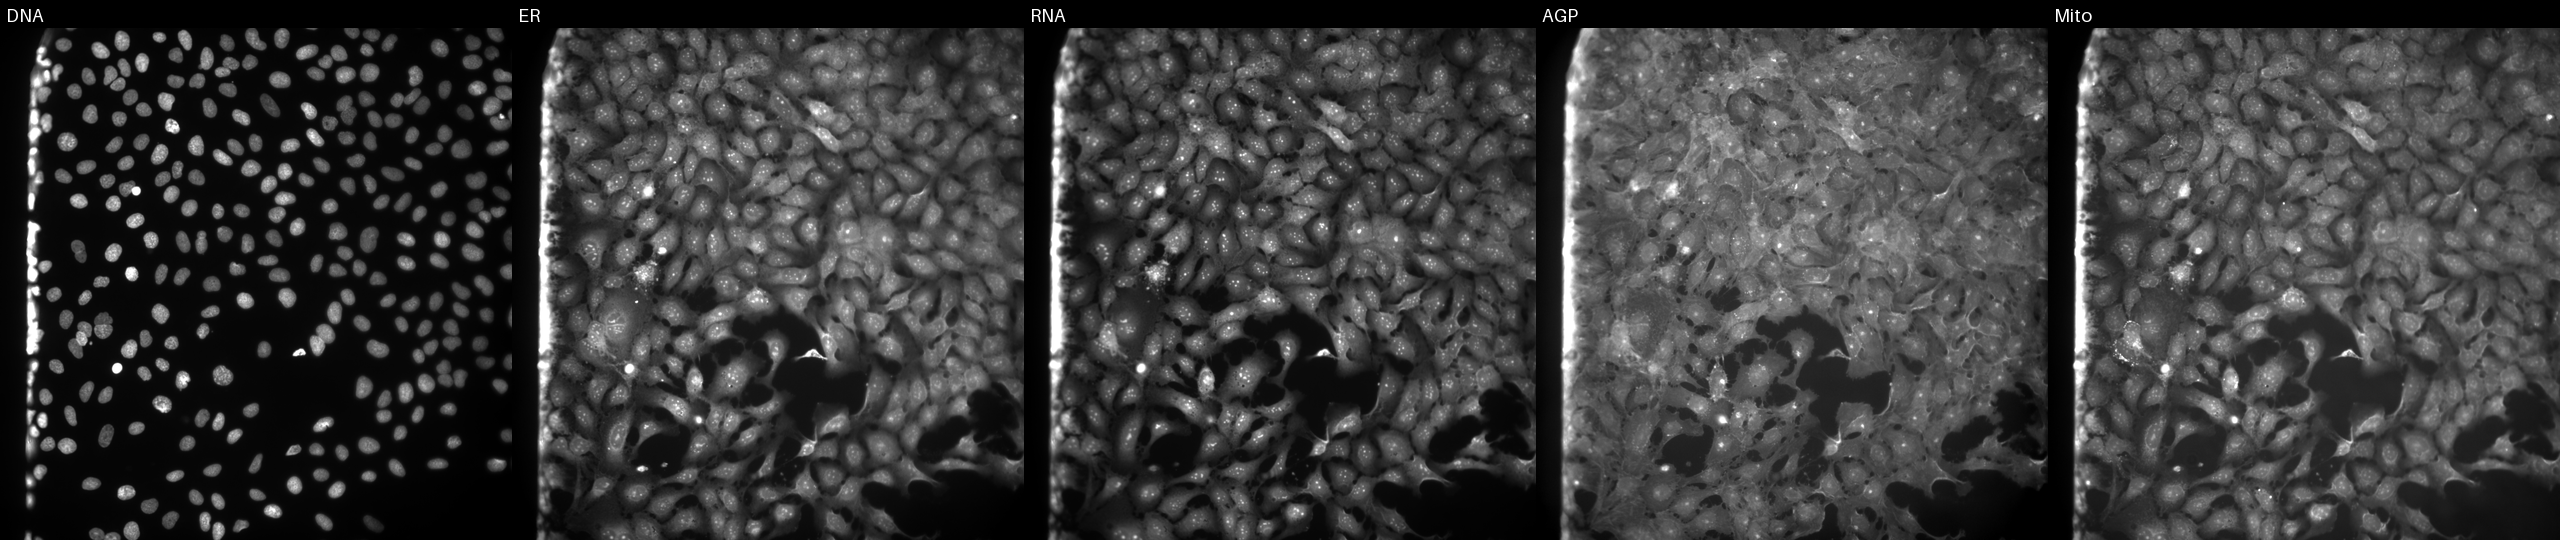
High-content fluorescence microscopy (Cell Painting). Cell line: U2OS. Perturbation: treated with FK-866 (positive-control compound) (JUMP id JCP2022_046054). Channels (left→right): DNA (nuclei); ER (endoplasmic reticulum); RNA (nucleoli and cytoplasmic RNA); AGP (actin cytoskeleton, Golgi, and plasma membrane); Mito (mitochondria).